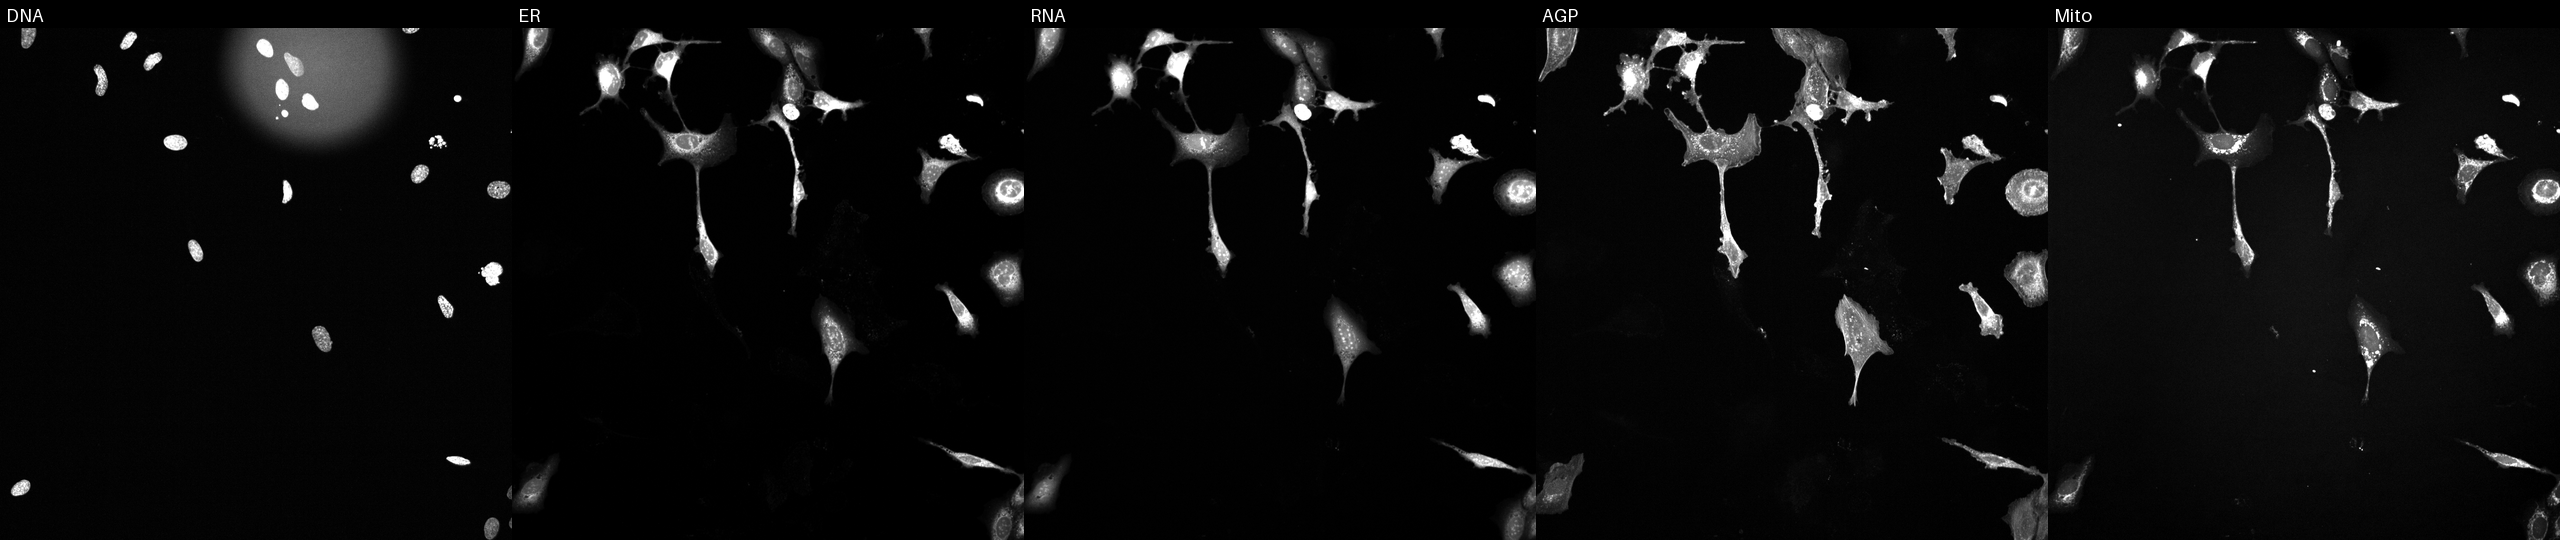
JUMP Cell Painting — TARGET2 plate. U2OS cells treated with a small-molecule compound (InChIKey XQVVPGYIWAGRNI-UHFFFAOYSA-N). From left to right: DNA (nuclei); ER (endoplasmic reticulum); RNA (nucleoli and cytoplasmic RNA); AGP (actin cytoskeleton, Golgi, and plasma membrane); Mito (mitochondria).